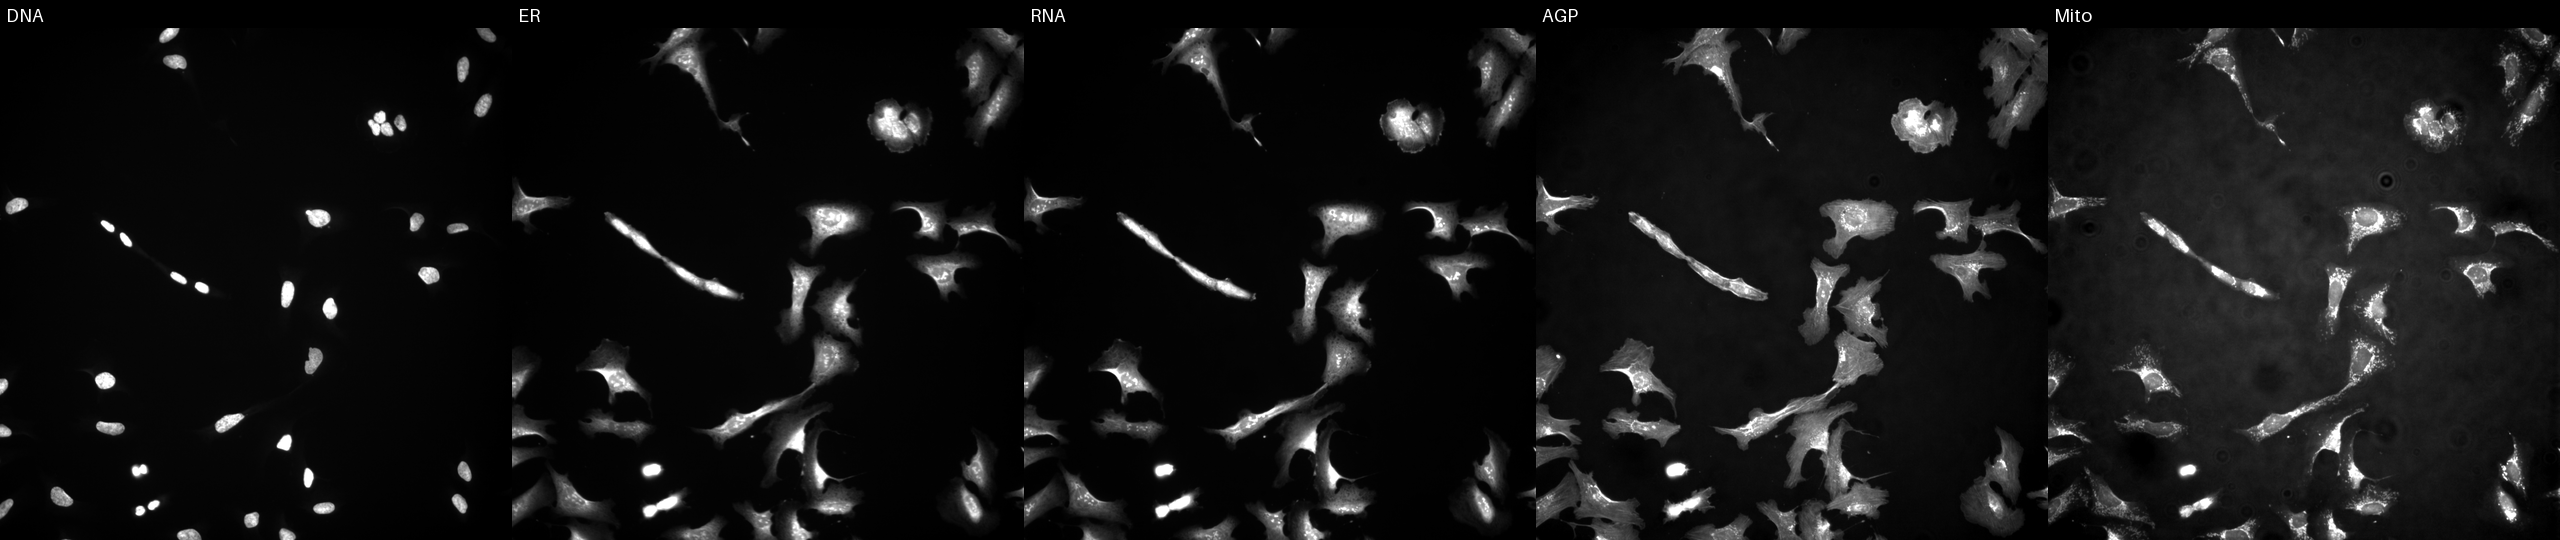
Five-channel Cell Painting image of U2OS cells transduced with an ORF construct for XLOC_l2_009833 (JUMP id JCP2022_912622). Panels show, left to right, Hoechst 33342, concanavalin A, SYTO 14, phalloidin and WGA, MitoTracker. Source 4, plate BR00124784, well L01.